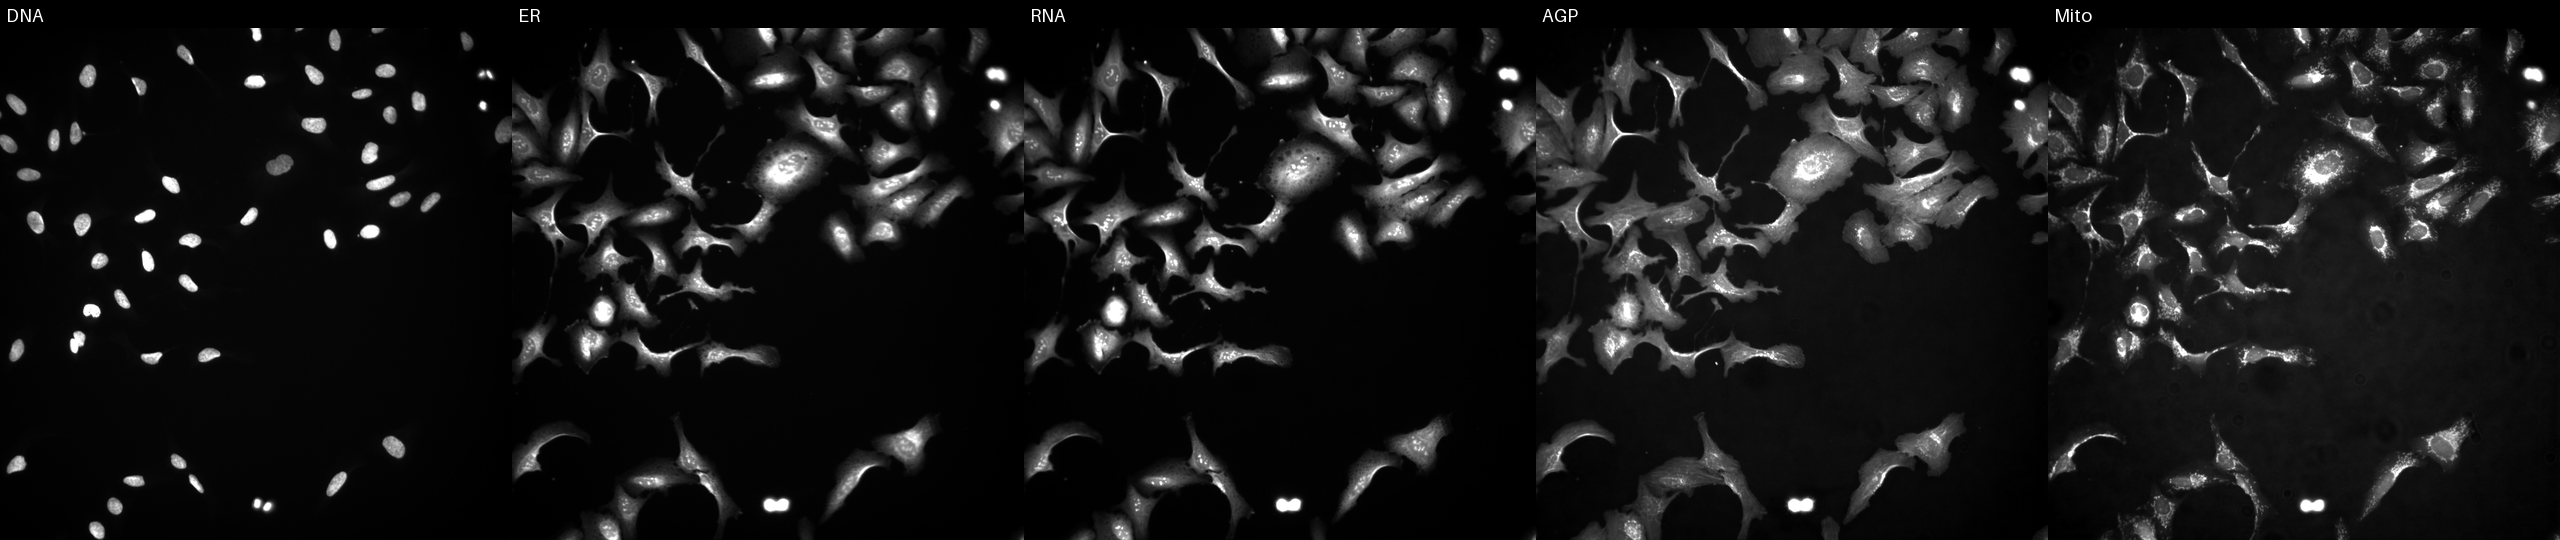
The five panels, left to right, show Hoechst 33342, concanavalin A, SYTO 14, phalloidin and WGA, MitoTracker. U2OS osteosarcoma cells transduced with an ORF construct for NDRG1. Cell Painting assay, JUMP-CP dataset.